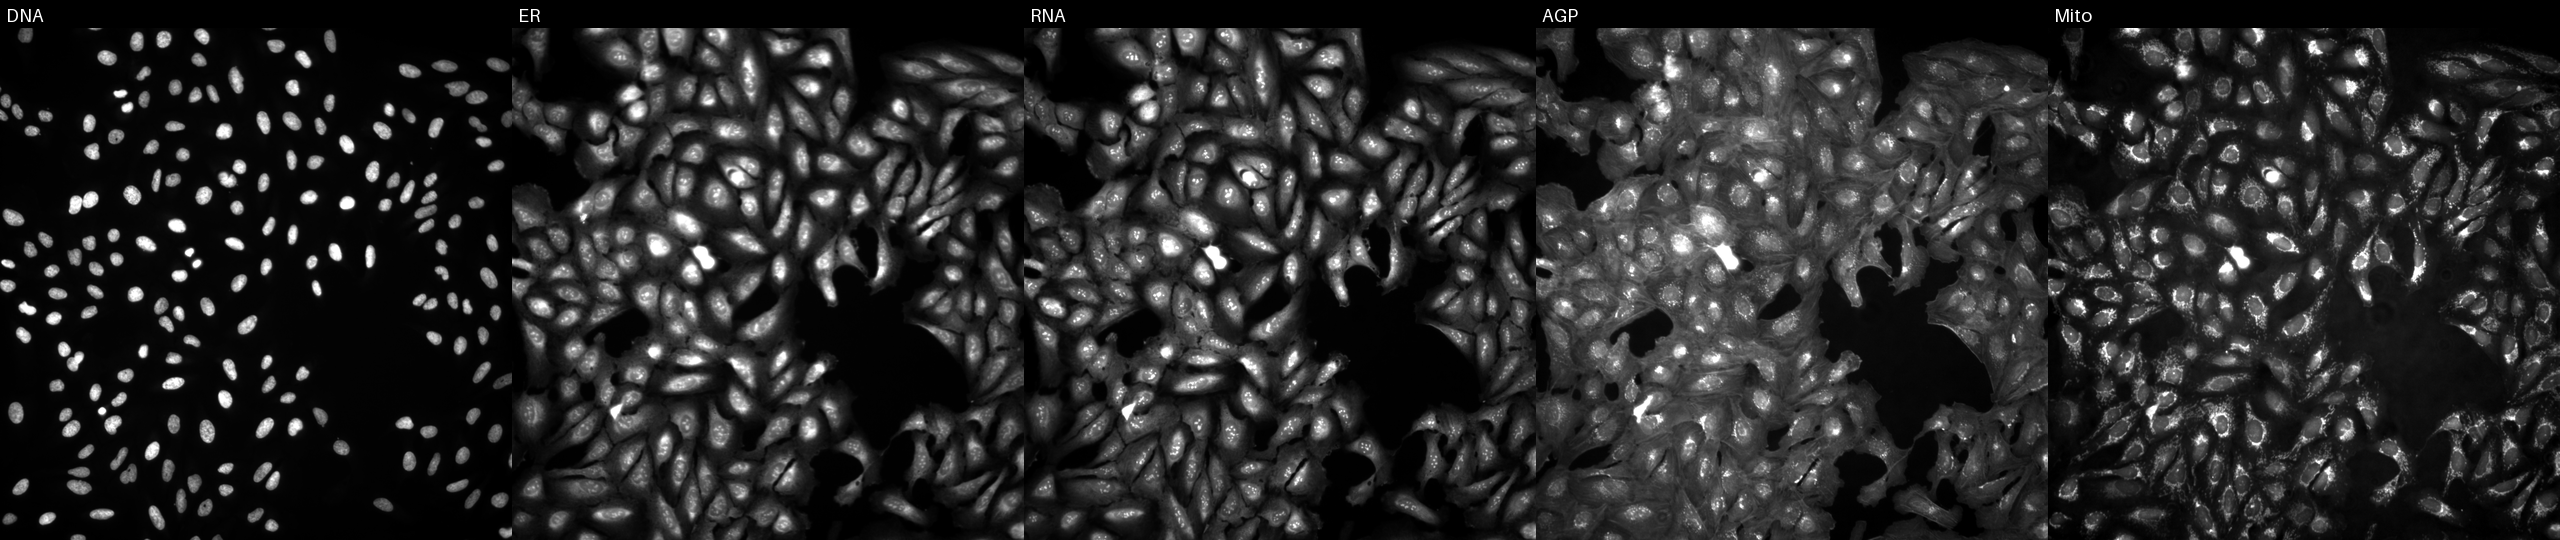
The five panels, left to right, show DNA, ER, RNA, AGP, and Mito. U2OS osteosarcoma cells in an empty control well (no perturbation) (JUMP id JCP2022_999999). Cell Painting assay, JUMP-CP dataset. Source 4, plate BR00124793, well K15.